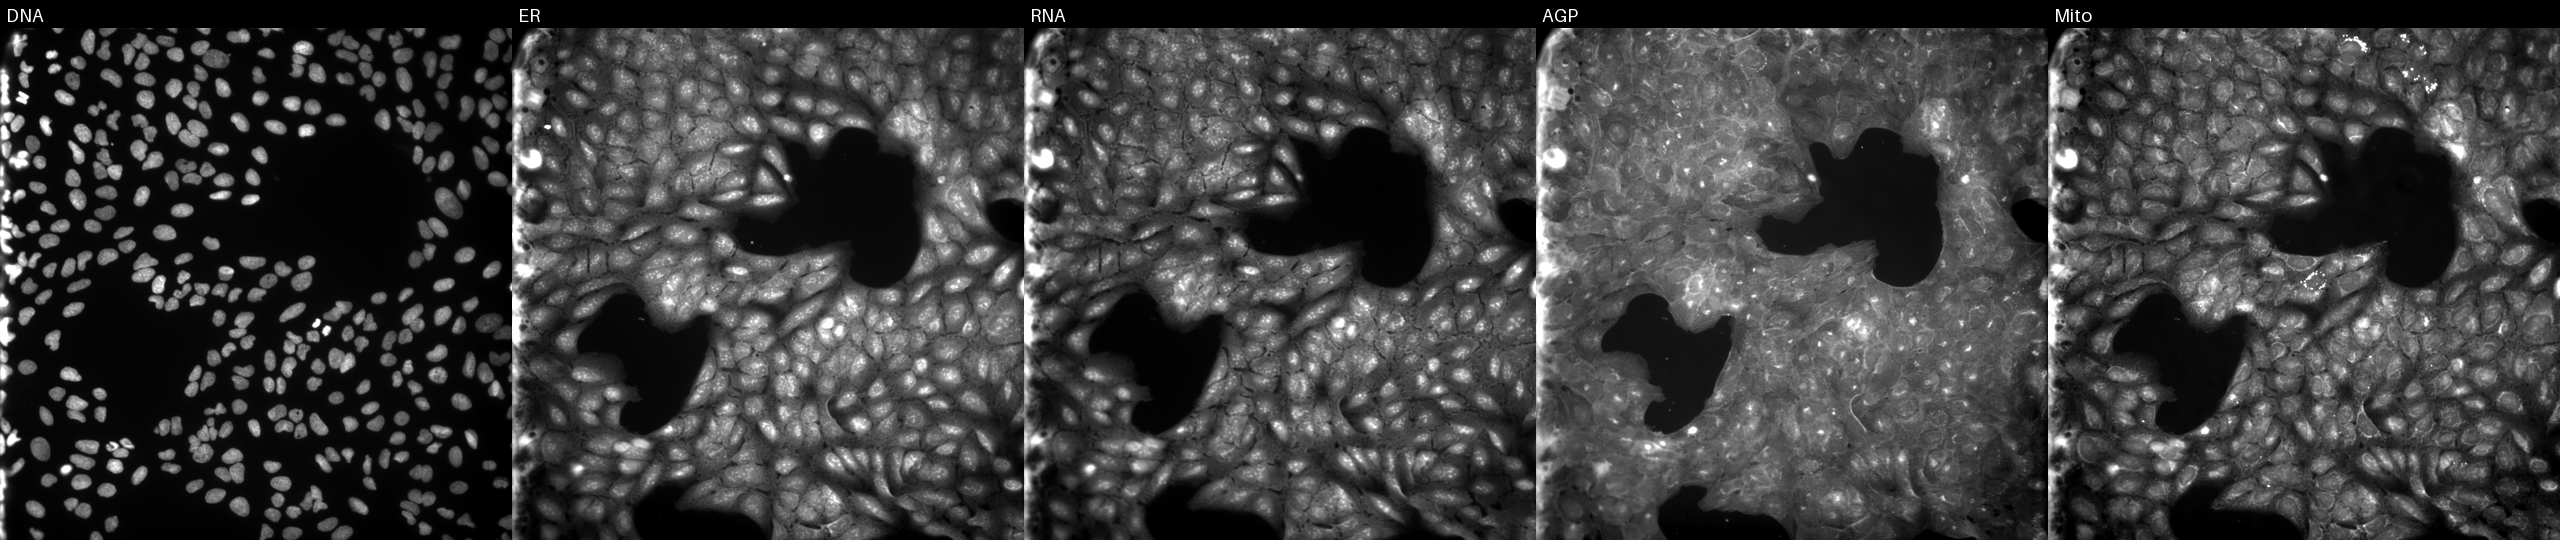
JUMP Cell Painting — COMPOUND plate. U2OS cells treated with a small-molecule compound (InChIKey DALCTXZKCKJGQE-UHFFFAOYSA-N) (JUMP id JCP2022_014666). Channels (left→right): Hoechst 33342, concanavalin A, SYTO 14, phalloidin and WGA, MitoTracker.